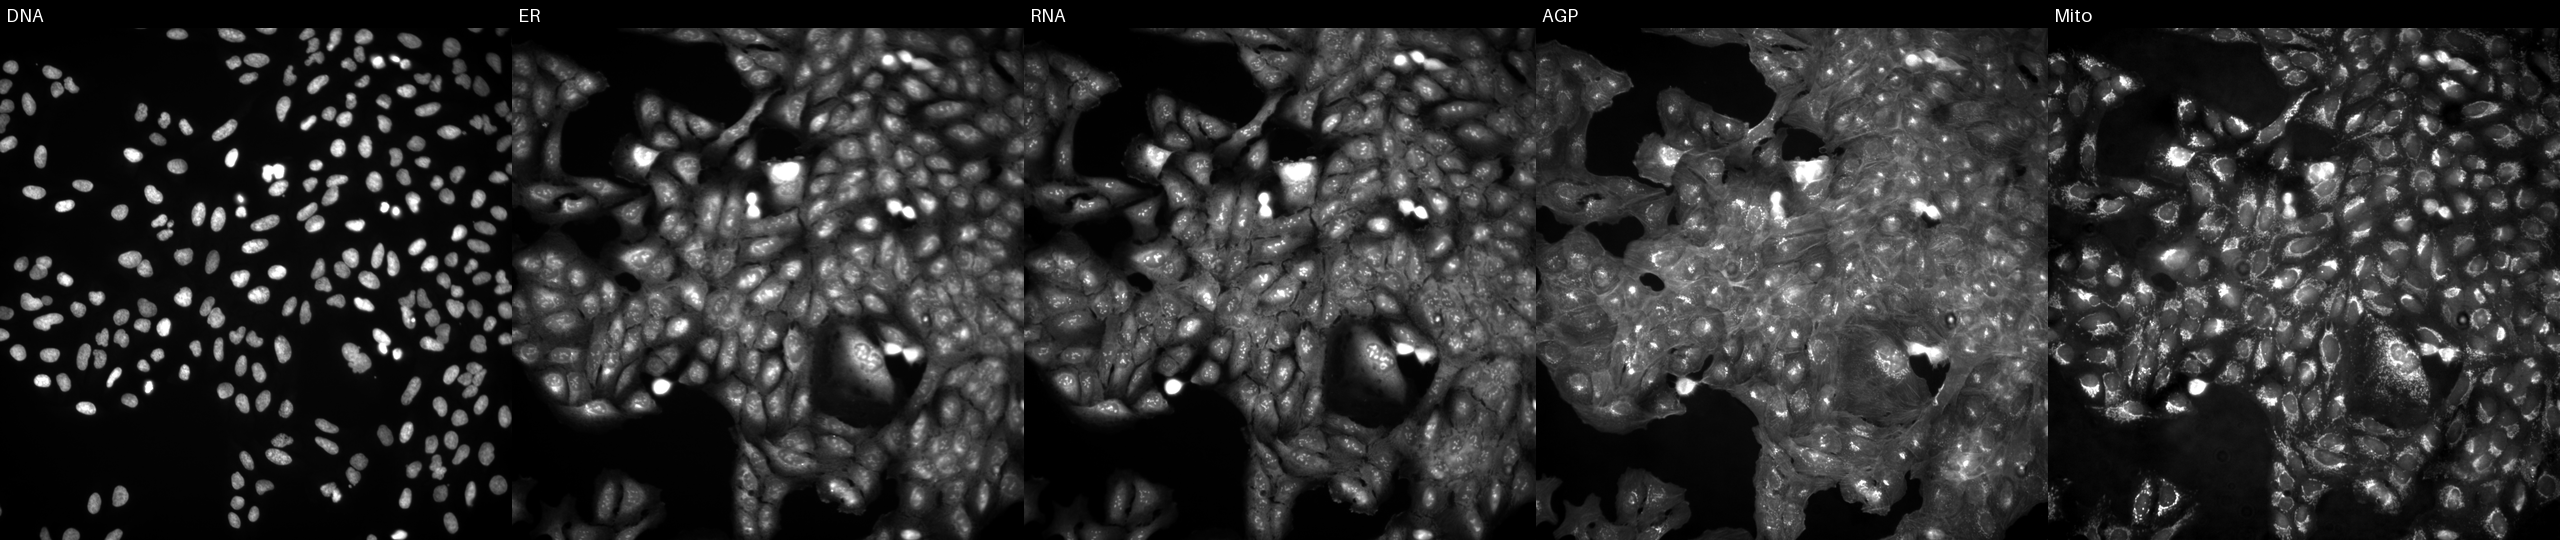
U2OS cells, Cell Painting assay, untreated (empty-well control). Channels (left→right): Hoechst 33342, concanavalin A, SYTO 14, phalloidin and WGA, MitoTracker. Each panel is percentile-stretched 16-bit fluorescence. Source 4, plate BR00123946, well B16.